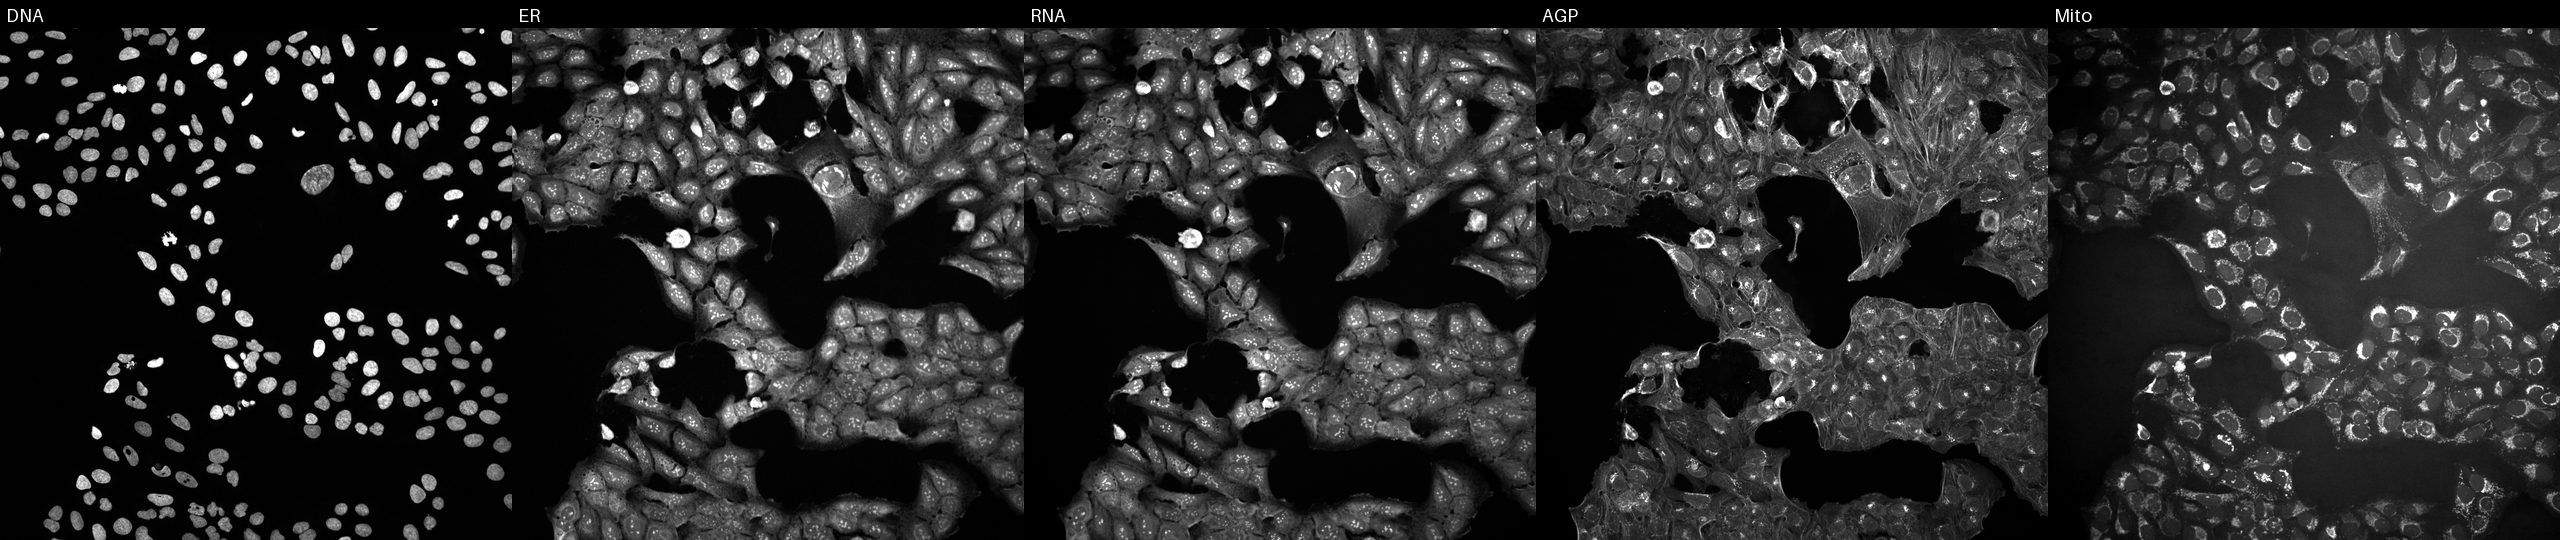
This image strip shows the five Cell Painting channels for a single field of U2OS cells treated with a small-molecule compound (InChIKey JIAMBBCBTWYGGT-UHFFFAOYSA-N) (JUMP id JCP2022_039909). Panels show, left to right, Hoechst 33342, concanavalin A, SYTO 14, phalloidin and WGA, MitoTracker. Source 10, plate Dest210531-152149, well M11.